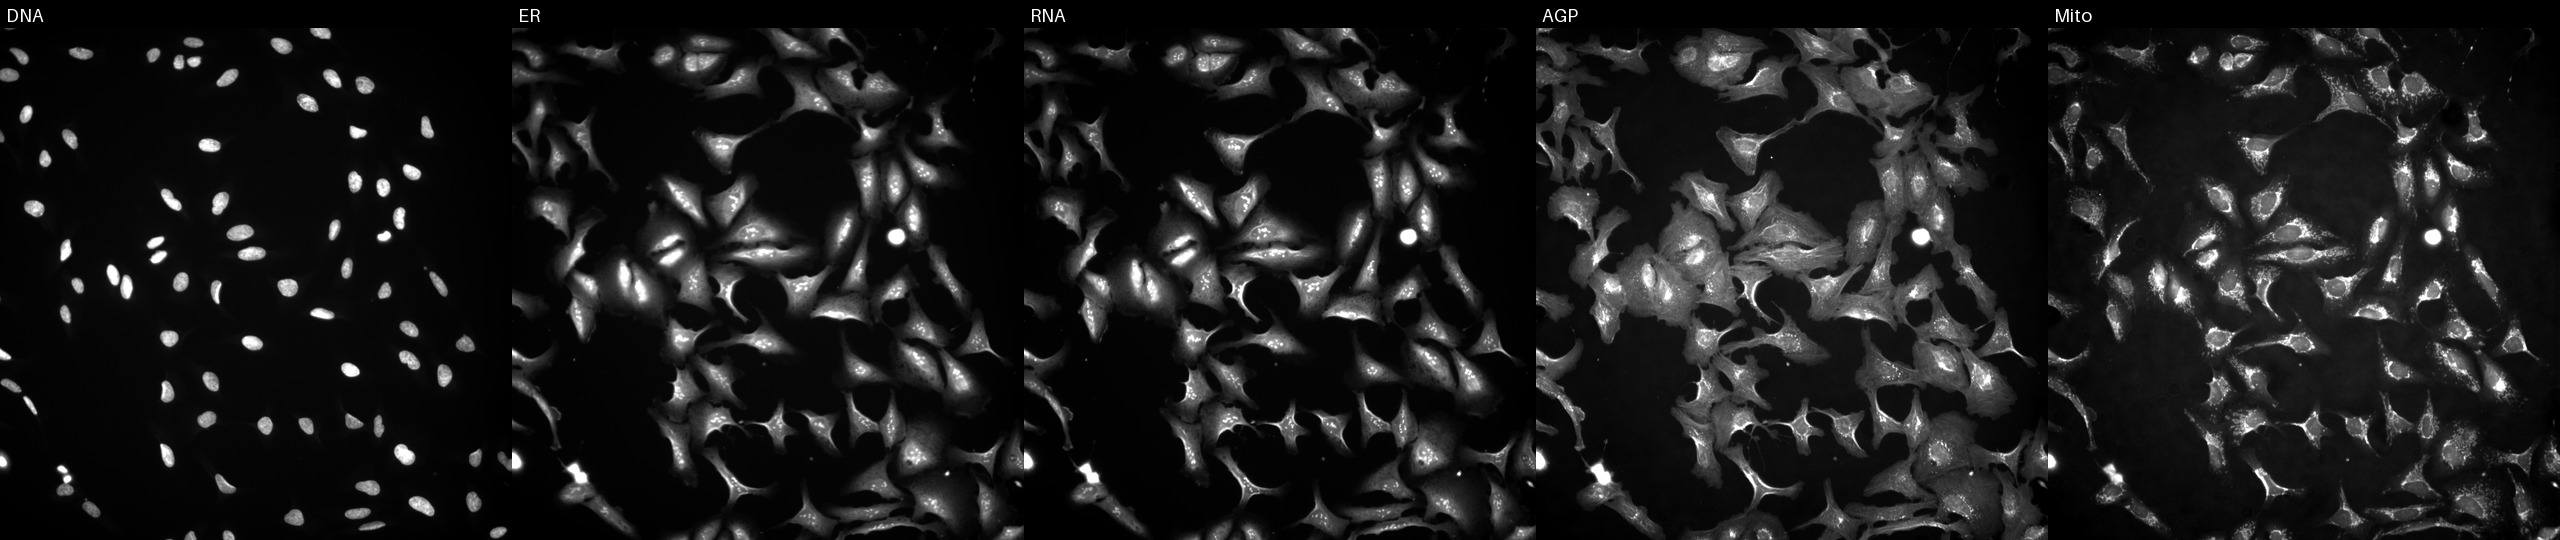
High-content fluorescence microscopy (Cell Painting). Cell line: U2OS. Perturbation: overexpressing POLR3F via ORF transduction (JUMP id JCP2022_907153). Channels (left→right): Hoechst 33342, concanavalin A, SYTO 14, phalloidin and WGA, MitoTracker. Source 4, plate BR00117035, well I03.